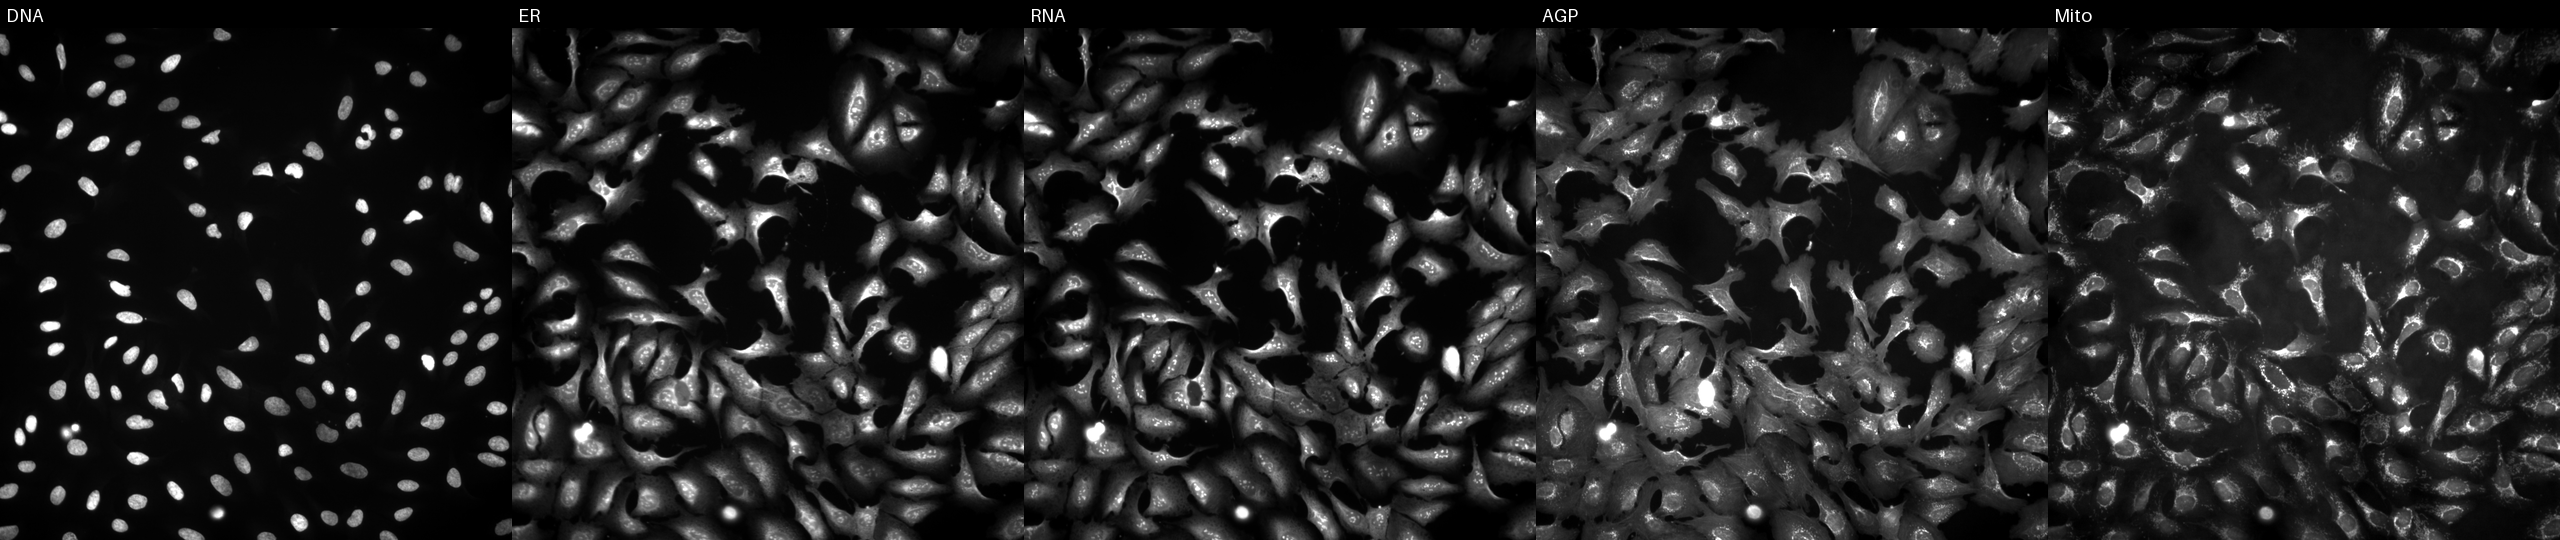
JUMP Cell Painting — ORF plate. U2OS cells with FASTKD2 overexpressed (ORF). Panels show, left to right, DNA (nuclei); ER (endoplasmic reticulum); RNA (nucleoli and cytoplasmic RNA); AGP (actin cytoskeleton, Golgi, and plasma membrane); Mito (mitochondria).